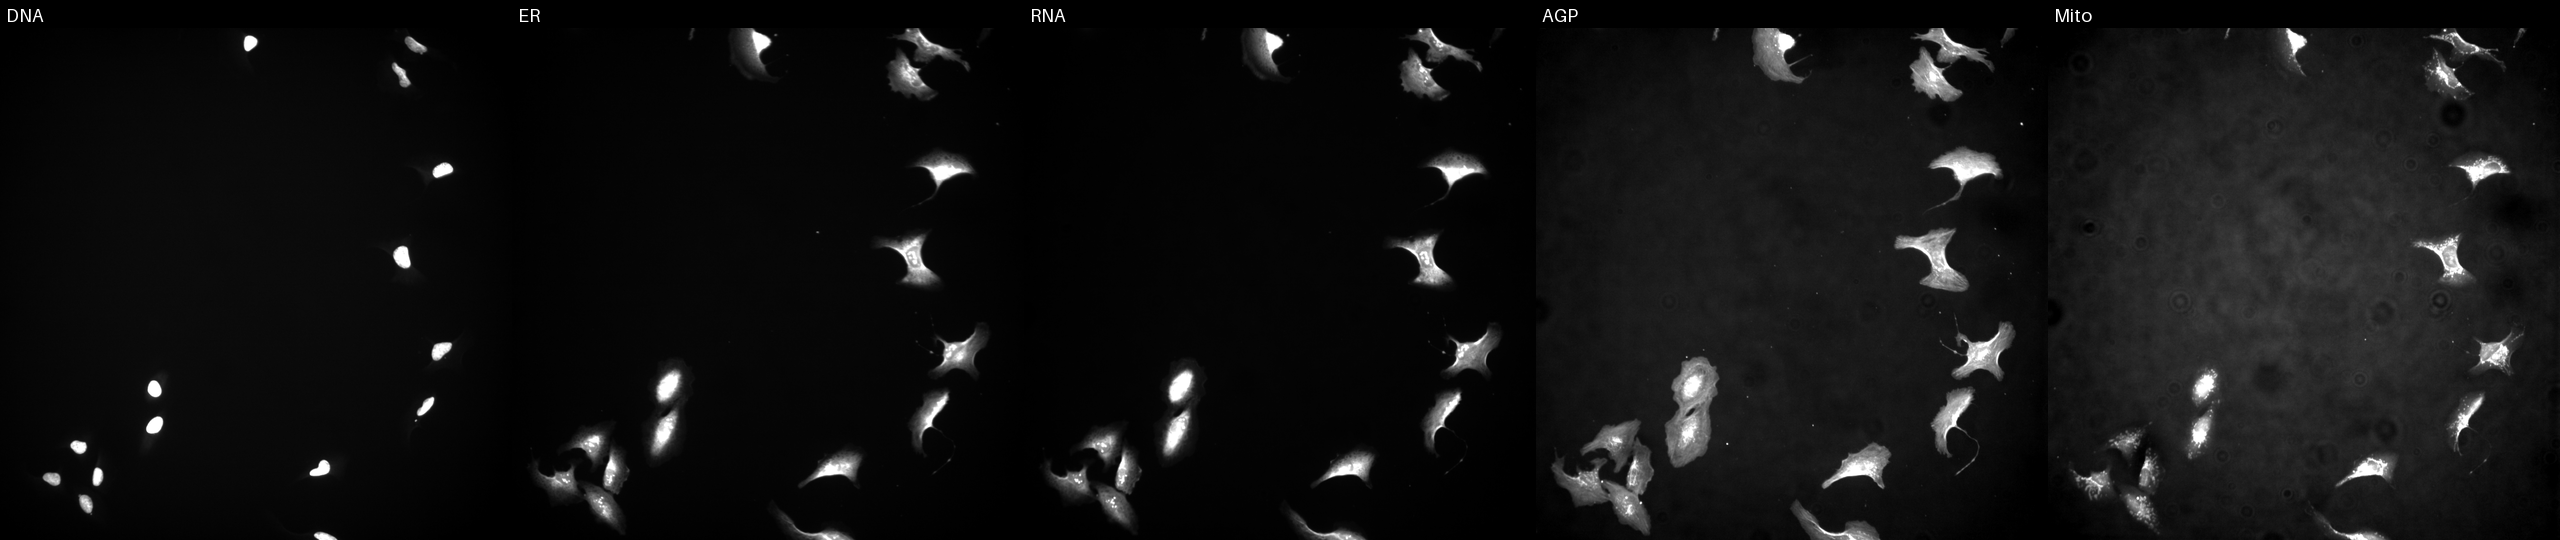
This image strip shows the five Cell Painting channels for a single field of U2OS cells with NT5C3A overexpressed (ORF) (JUMP id JCP2022_907726). From left to right: Hoechst 33342, concanavalin A, SYTO 14, phalloidin and WGA, MitoTracker. Source 4, plate BR00124784, well I14.